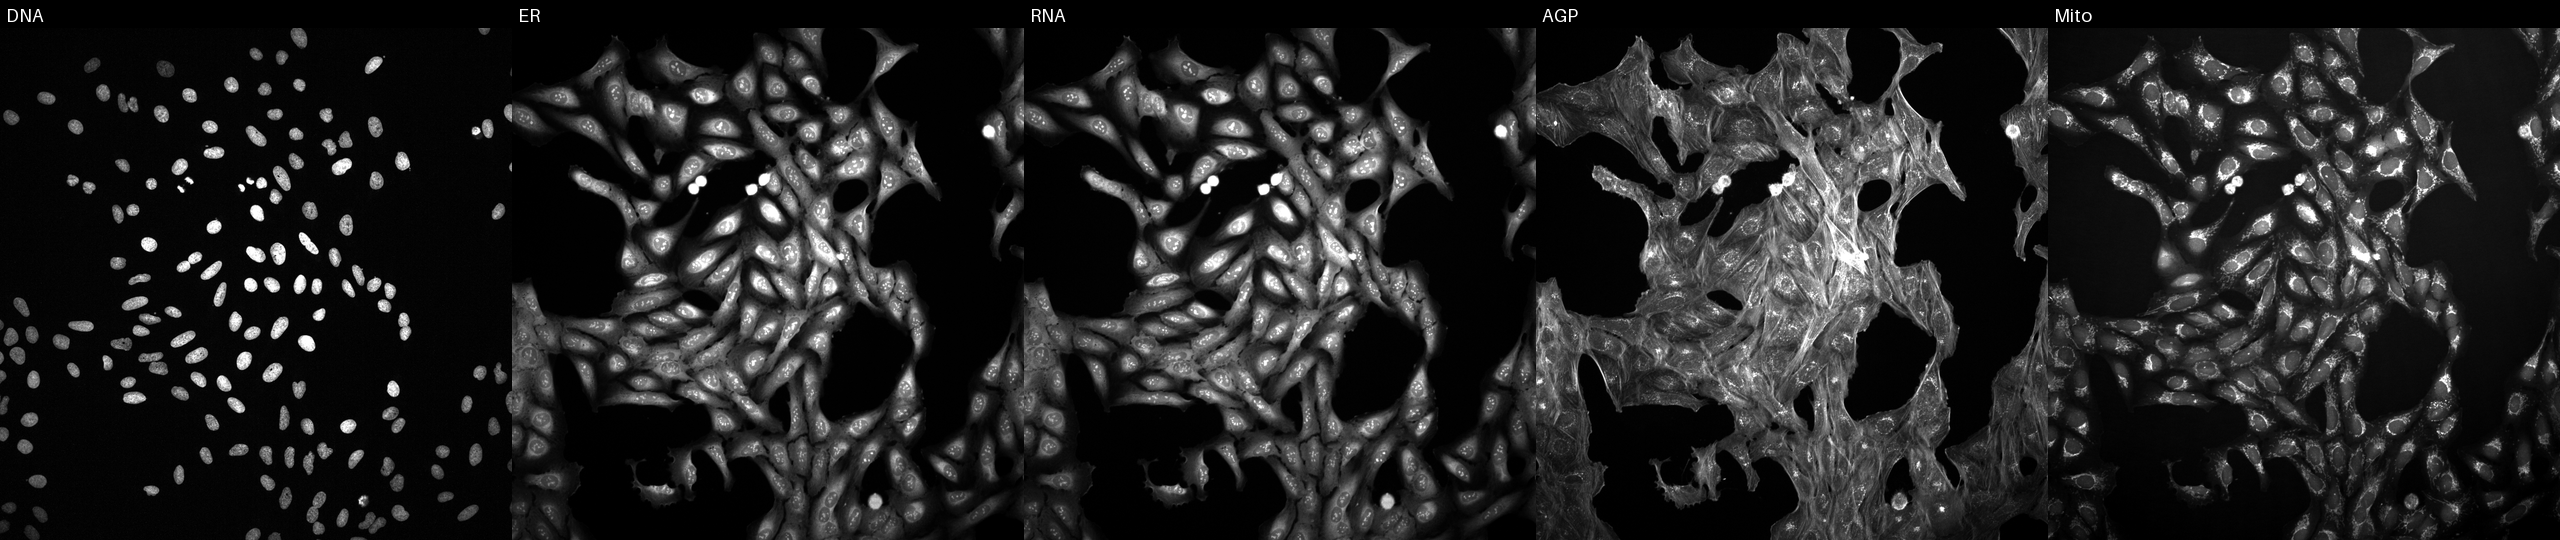
JUMP Cell Painting — TARGET2 plate. U2OS cells exposed to a small-molecule compound (JUMP id JCP2022_068660). The five panels, left to right, show DNA (nuclei); ER (endoplasmic reticulum); RNA (nucleoli and cytoplasmic RNA); AGP (actin cytoskeleton, Golgi, and plasma membrane); Mito (mitochondria).